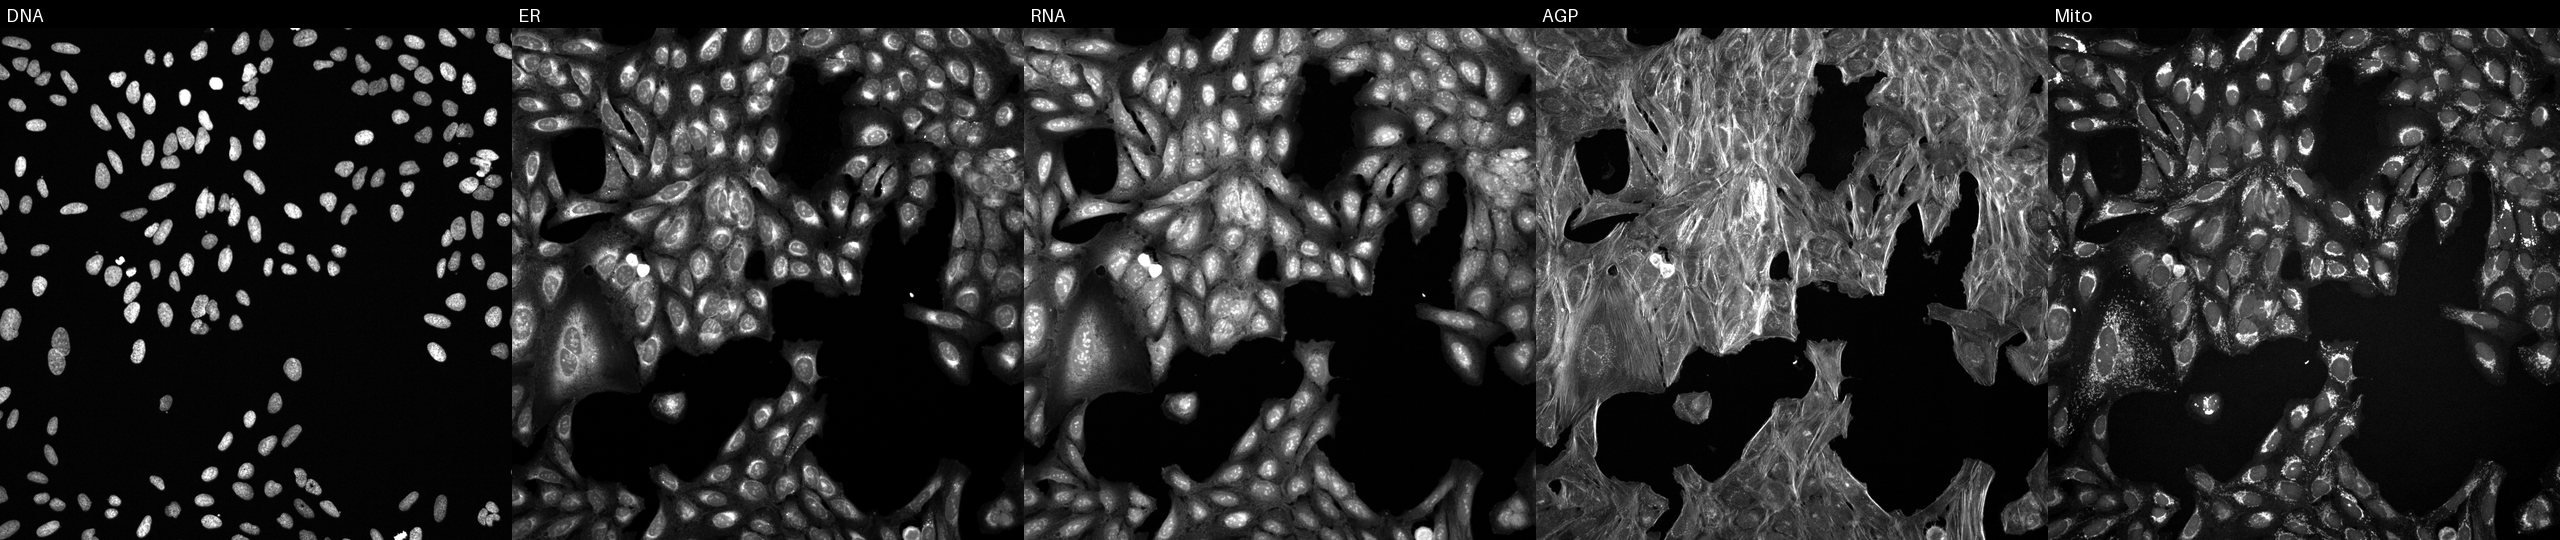
This image strip shows the five Cell Painting channels for a single field of U2OS cells exposed to a small-molecule compound. From left to right: DNA, ER, RNA, AGP, and Mito. Source 6, plate 110000293082, well H14.